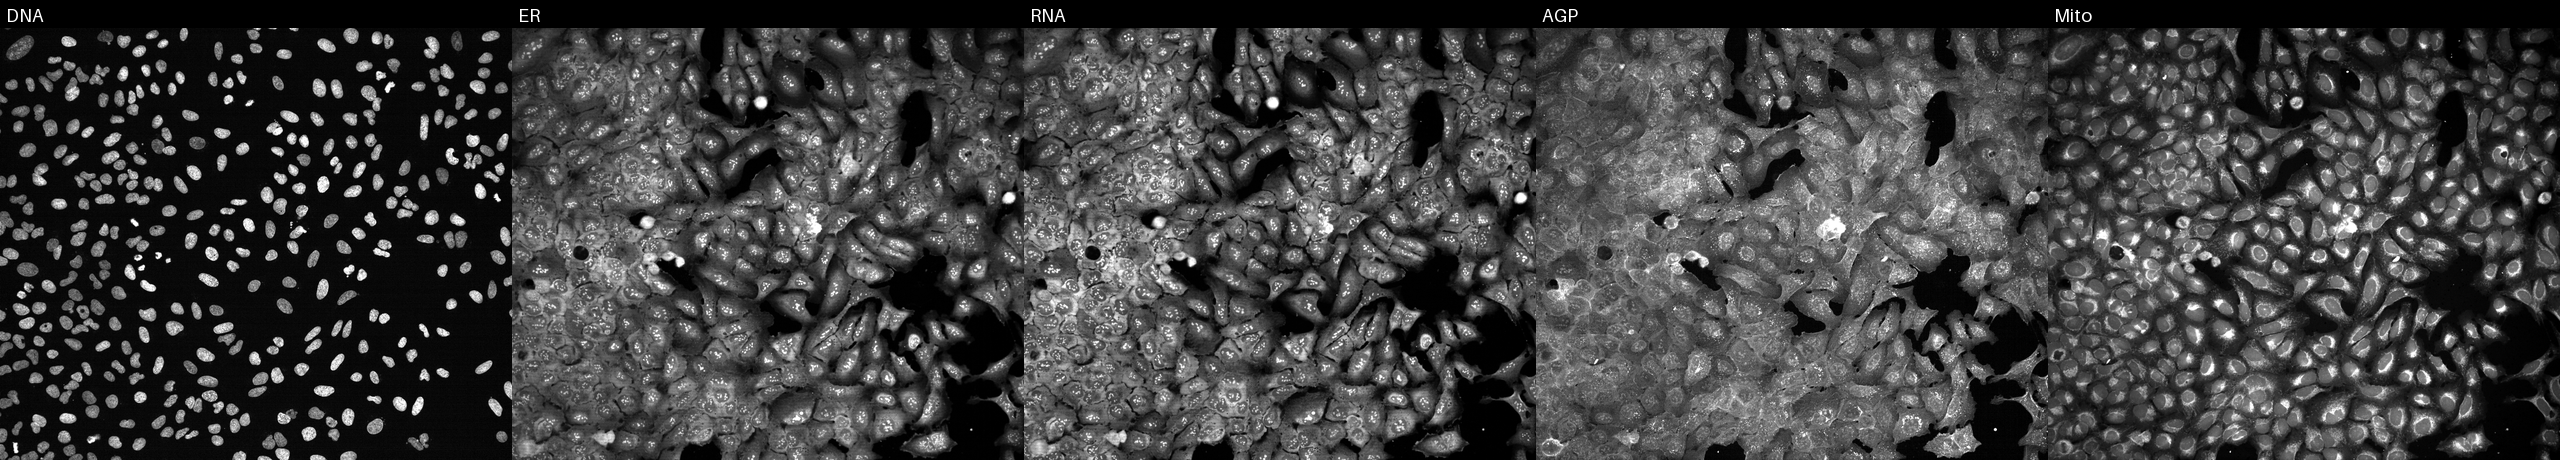
This image strip shows the five Cell Painting channels for a single field of U2OS cells following CRISPR knockout of PIWIL1. The five panels, left to right, show DNA (nuclei); ER (endoplasmic reticulum); RNA (nucleoli and cytoplasmic RNA); AGP (actin cytoskeleton, Golgi, and plasma membrane); Mito (mitochondria).